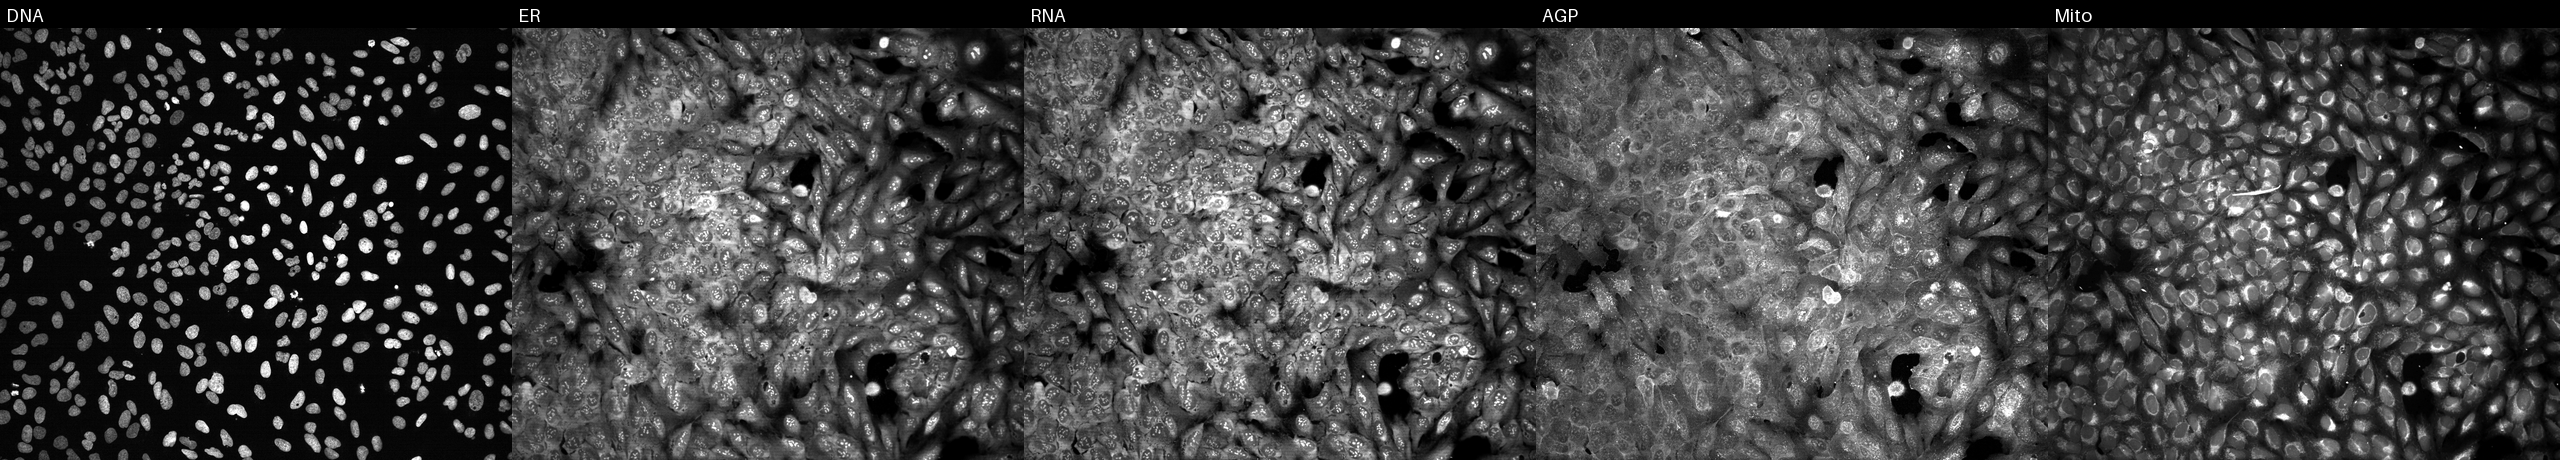
JUMP Cell Painting — CRISPR plate. U2OS cells with ACTN1 knocked out by CRISPR (JUMP id JCP2022_800152). The five panels, left to right, show DNA, ER, RNA, AGP, and Mito. Source 13, plate CP-CC9-R5-01, well G06.